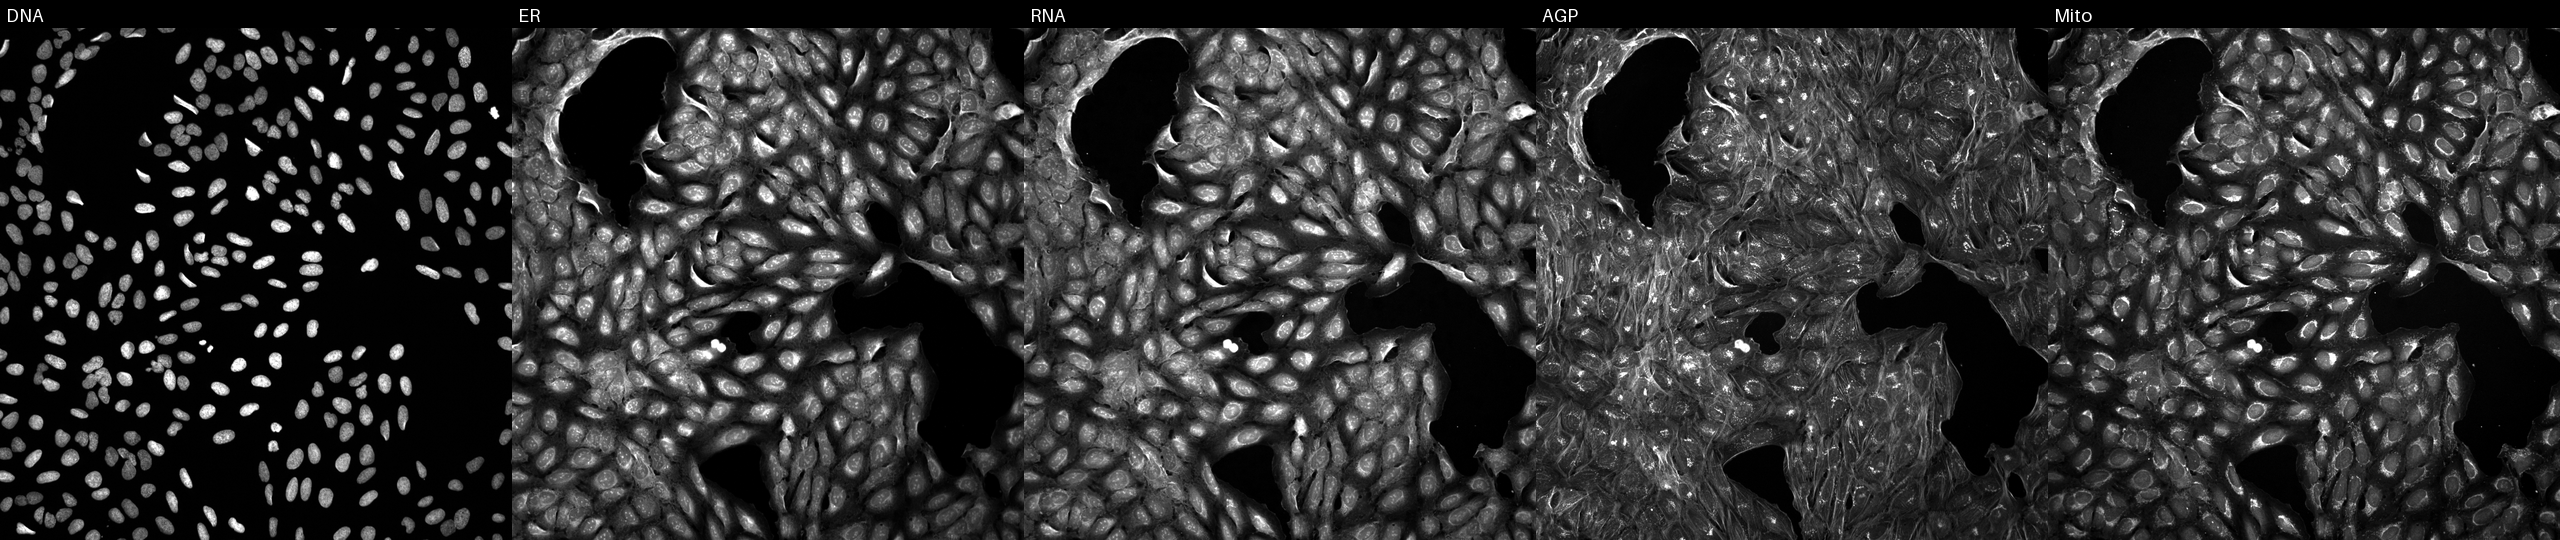
Channels (left→right): DNA, ER, RNA, AGP, and Mito. U2OS osteosarcoma cells treated with DMSO vehicle only (negative control) (JUMP id JCP2022_033924). Cell Painting assay, JUMP-CP dataset.